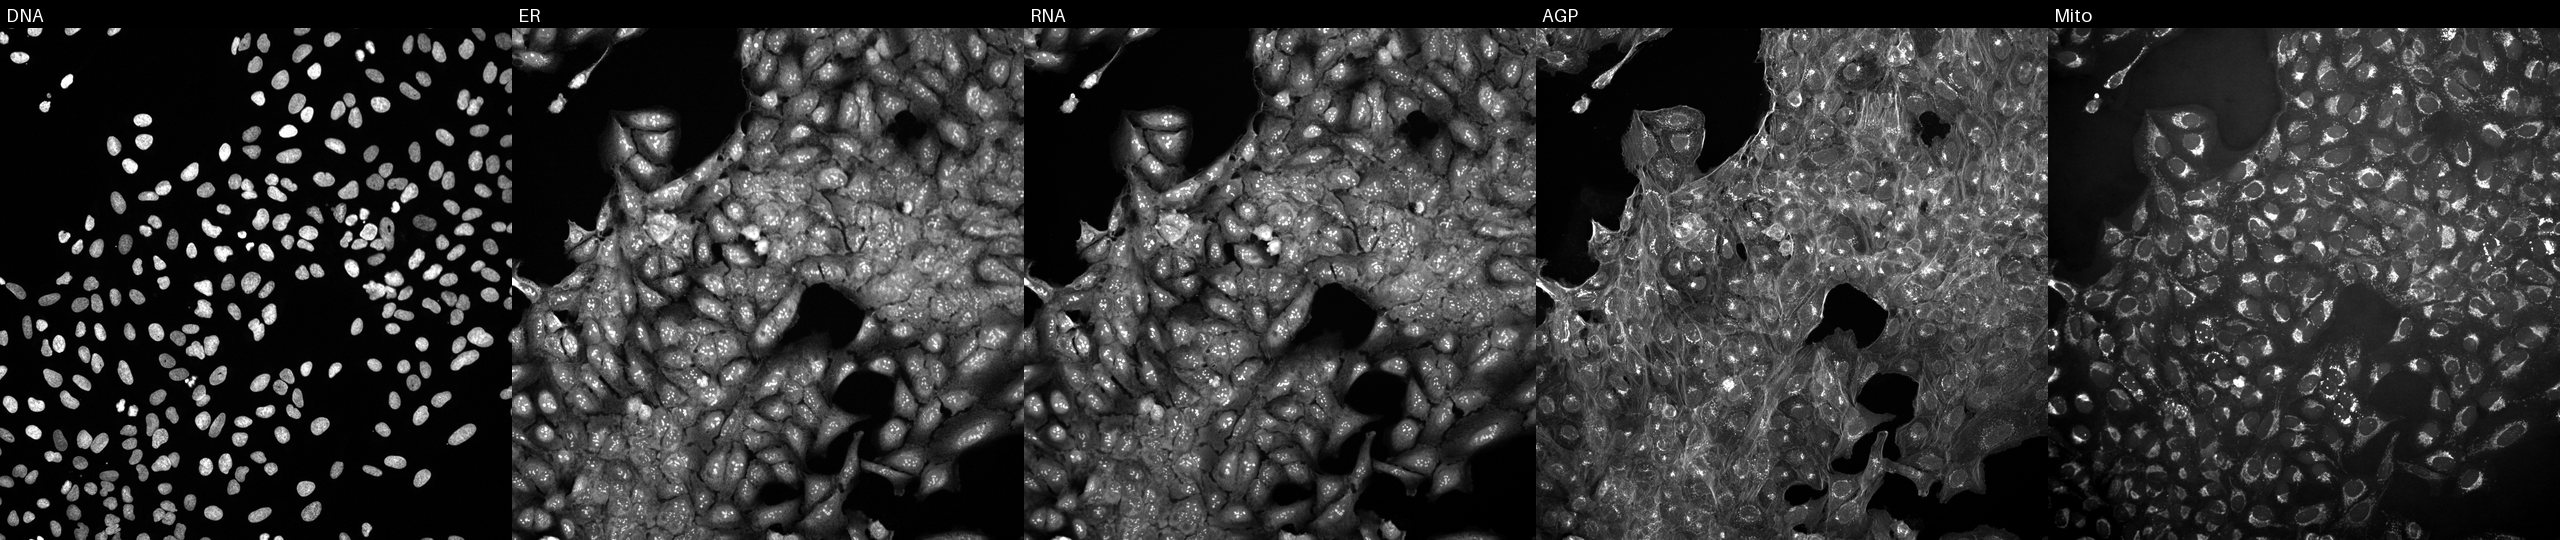
U2OS cells, Cell Painting assay, perturbed with a small-molecule compound. The five panels, left to right, show Hoechst 33342, concanavalin A, SYTO 14, phalloidin and WGA, MitoTracker. Each panel is percentile-stretched 16-bit fluorescence. Source 10, plate Dest210531-152149, well E11.